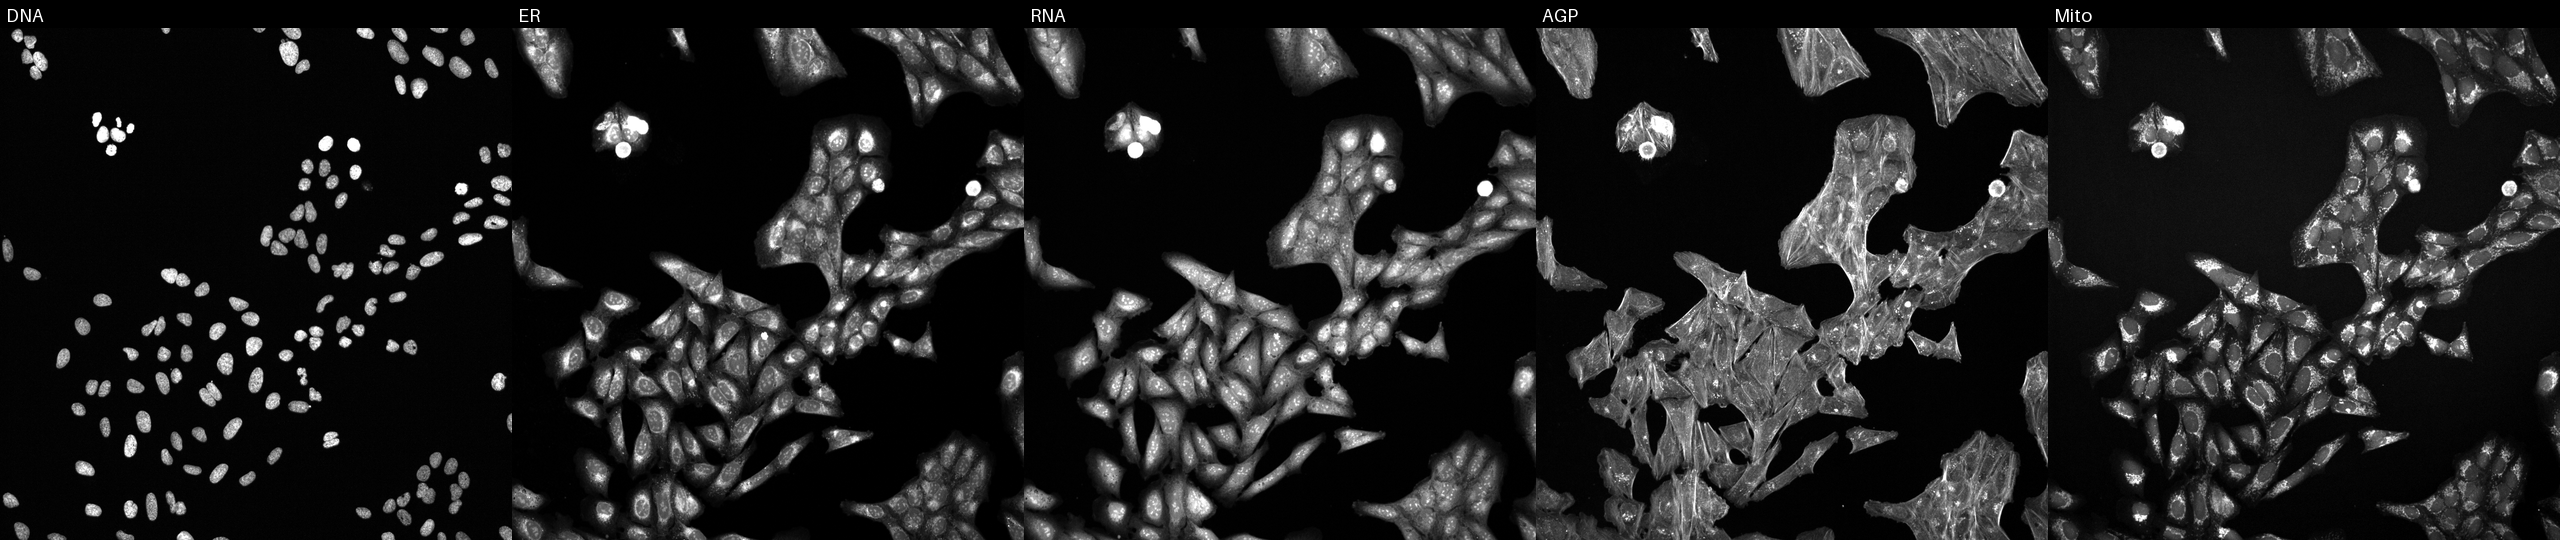
Five-channel Cell Painting image of U2OS cells treated with a small-molecule compound (InChIKey UXUQIRNFBFRPAC-UHFFFAOYSA-N). From left to right: DNA (nuclei); ER (endoplasmic reticulum); RNA (nucleoli and cytoplasmic RNA); AGP (actin cytoskeleton, Golgi, and plasma membrane); Mito (mitochondria).